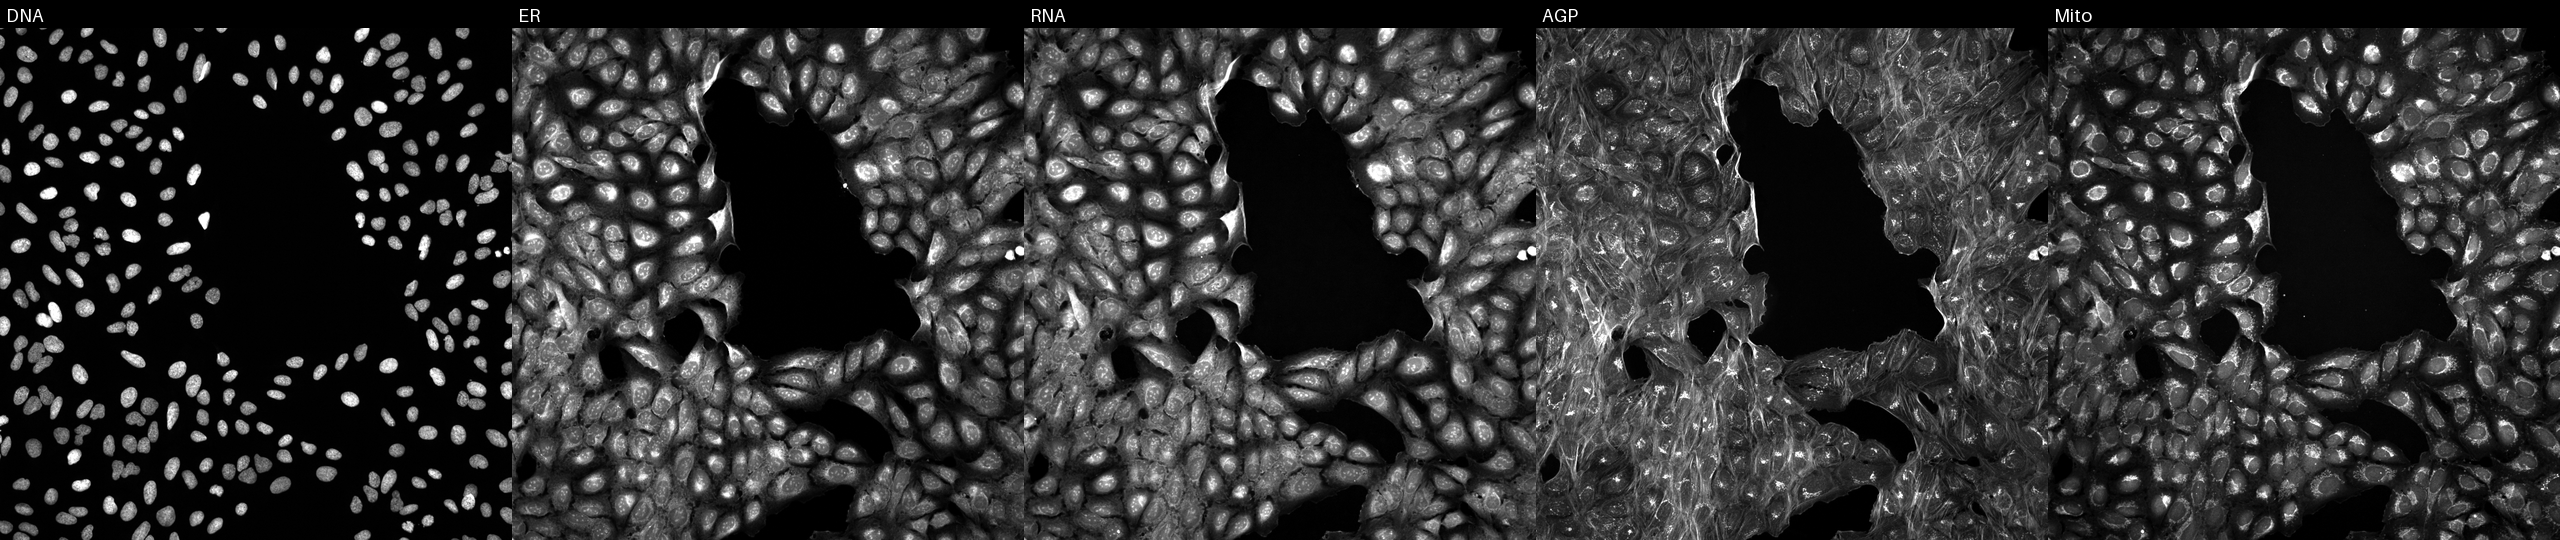
JUMP Cell Painting — TARGET2 plate. U2OS cells perturbed with a small-molecule compound (InChIKey GYYRMJMXXLJZAB-UHFFFAOYSA-N) [SMILES: CC(C)Oc1ccc(Cc2ccc(NC3=NCCN3)cc2)cc1]. From left to right: DNA, ER, RNA, AGP, and Mito. Source 5, plate ACPJUM032, well E16.